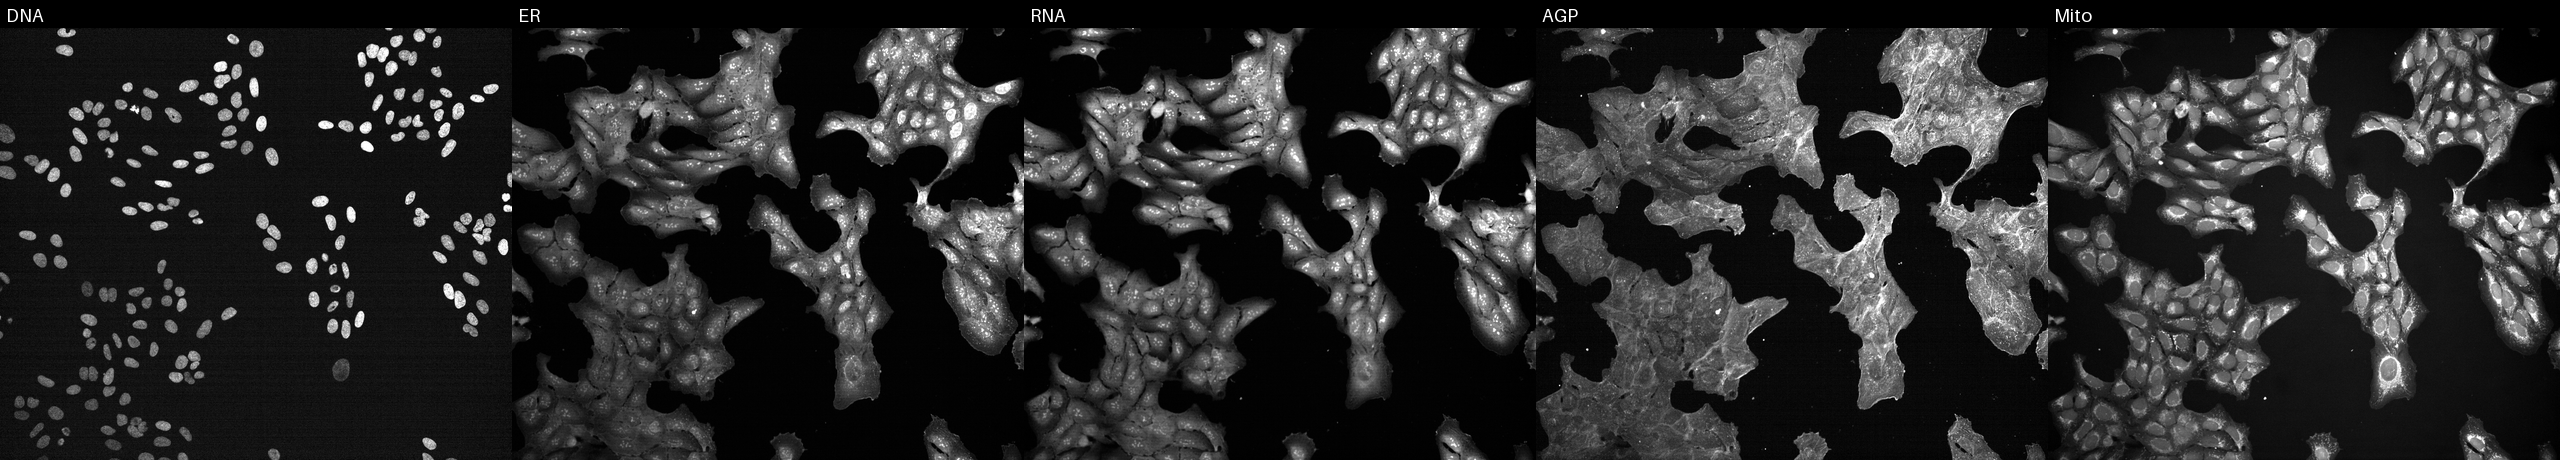
Five-channel Cell Painting image of U2OS cells treated with a small-molecule compound. Channels (left→right): Hoechst 33342, concanavalin A, SYTO 14, phalloidin and WGA, MitoTracker.